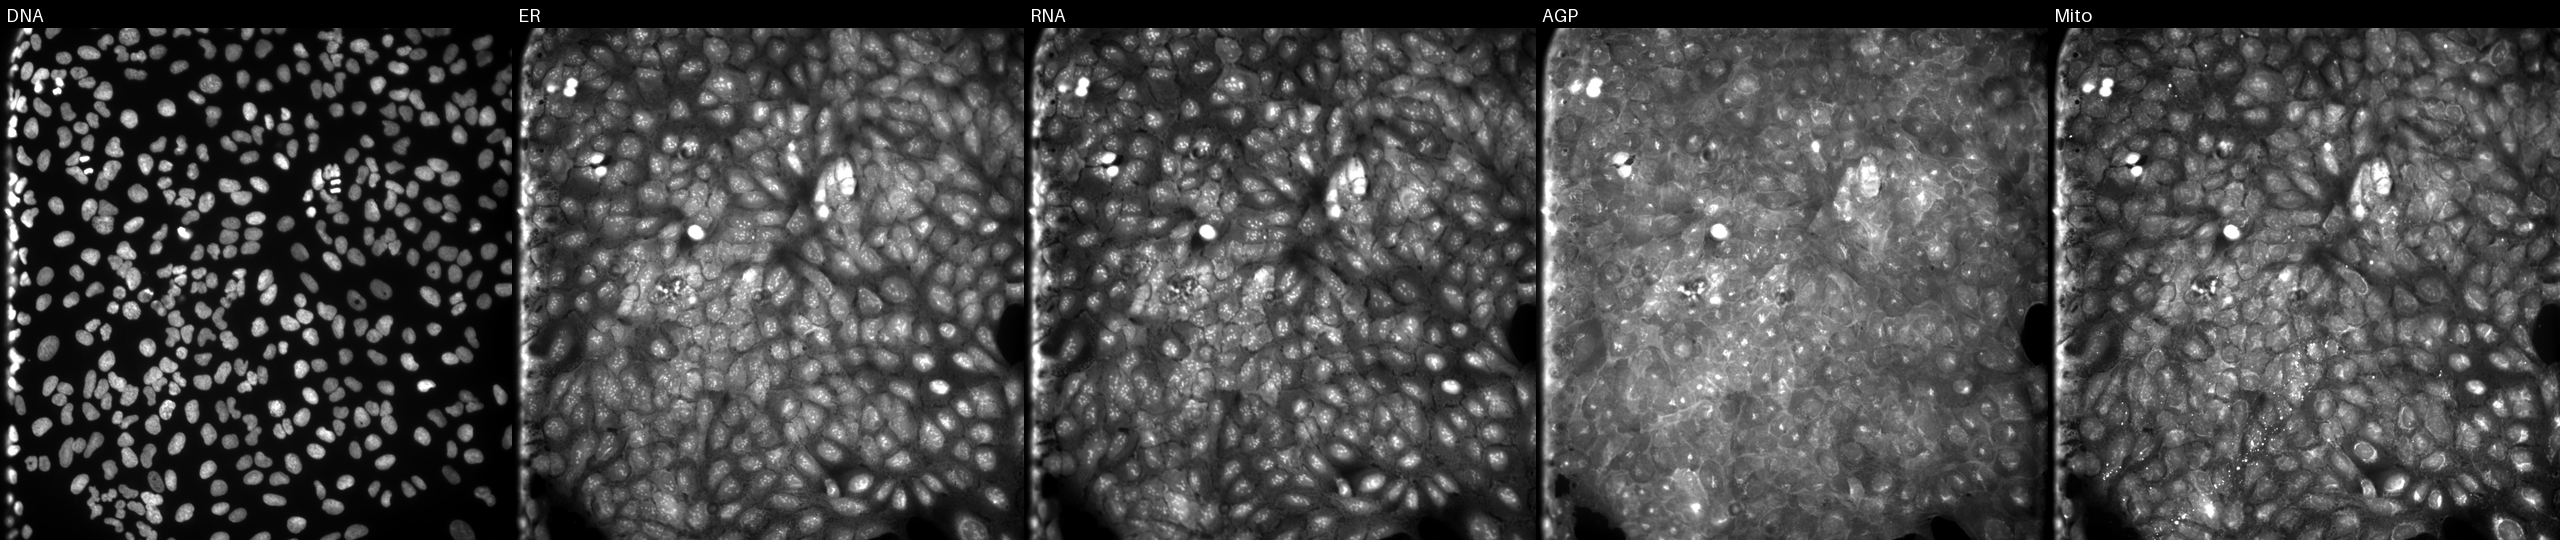
High-content fluorescence microscopy (Cell Painting). Cell line: U2OS. Perturbation: exposed to a small-molecule compound (InChIKey JQYIXGWWNDPQCL-UHFFFAOYSA-N) (JUMP id JCP2022_041564). Channels (left→right): DNA (nuclei); ER (endoplasmic reticulum); RNA (nucleoli and cytoplasmic RNA); AGP (actin cytoskeleton, Golgi, and plasma membrane); Mito (mitochondria). Source 9, plate GR00003382, well R09.